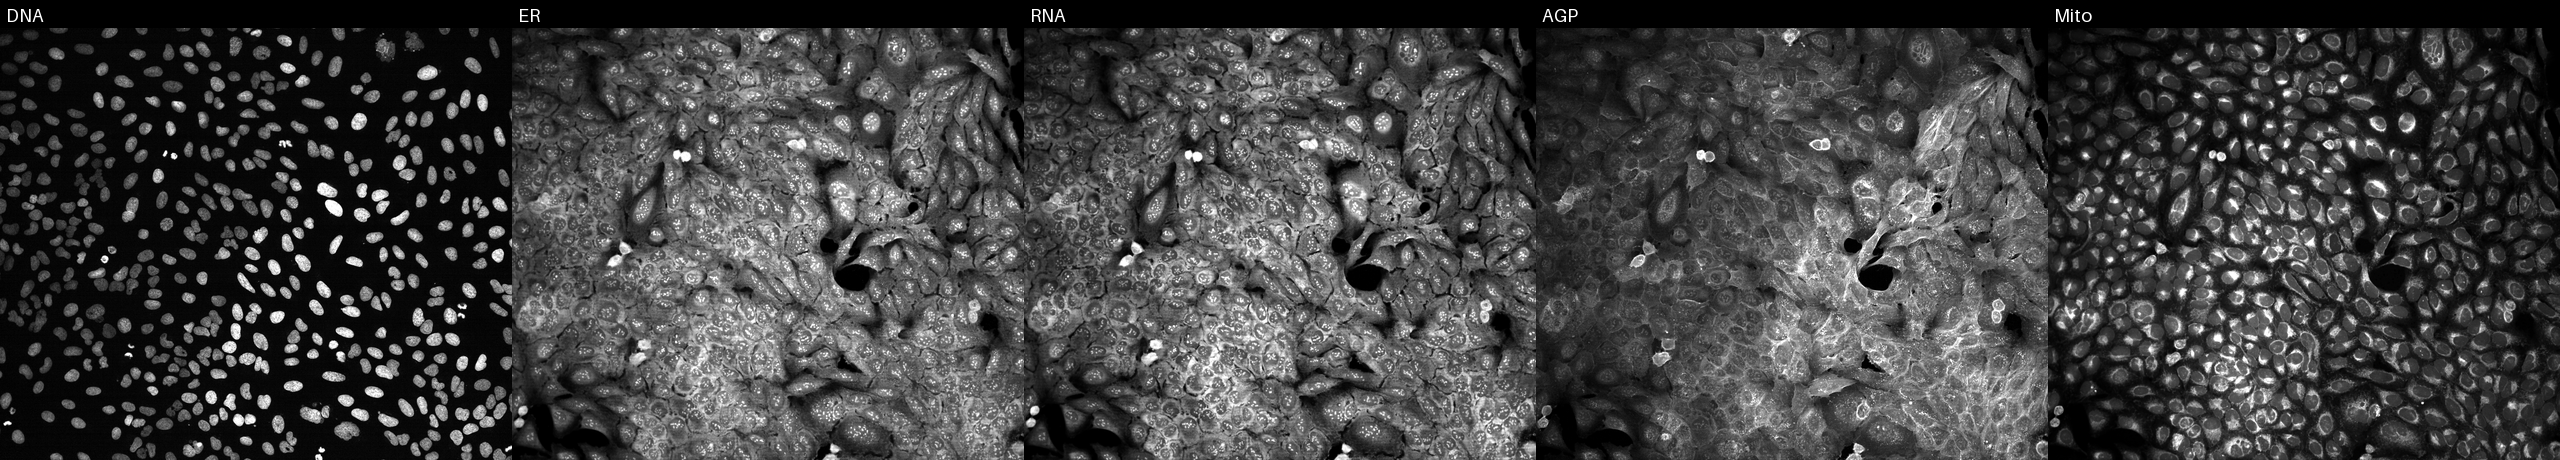
U2OS cells, Cell Painting assay, following CRISPR knockout of SOX11 (JUMP id JCP2022_806697). The five panels, left to right, show Hoechst 33342, concanavalin A, SYTO 14, phalloidin and WGA, MitoTracker. Each panel is percentile-stretched 16-bit fluorescence.